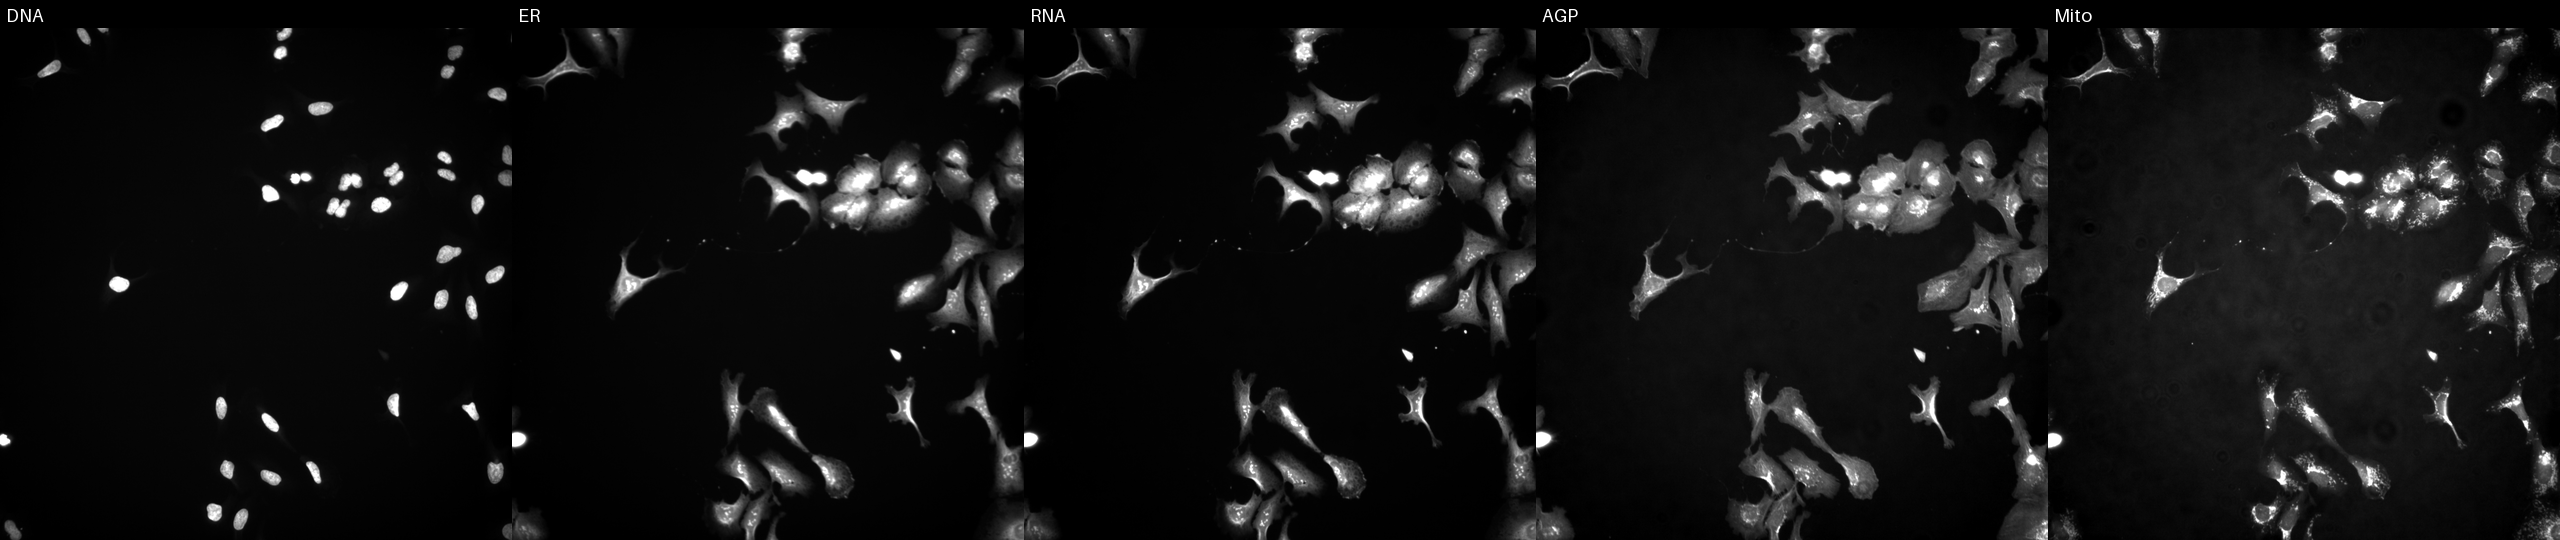
The five panels, left to right, show DNA, ER, RNA, AGP, and Mito. U2OS osteosarcoma cells overexpressing L3MBTL1 via ORF transduction (JUMP id JCP2022_907460). Cell Painting assay, JUMP-CP dataset.